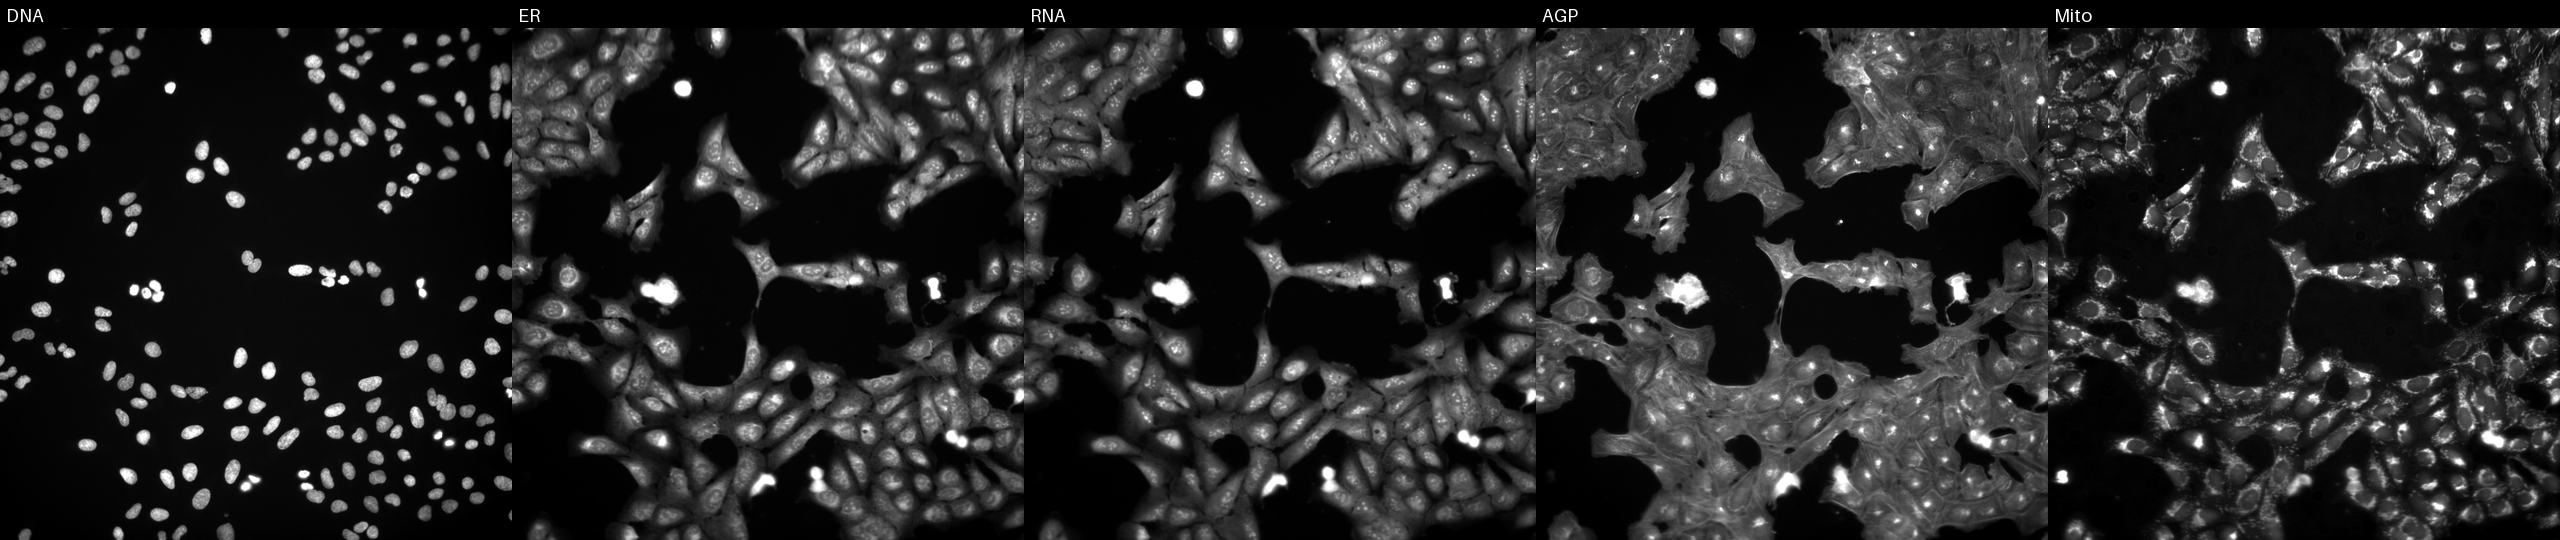
High-content fluorescence microscopy (Cell Painting). Cell line: U2OS. Perturbation: perturbed with a small-molecule compound [SMILES: CCOC(=O)C1=C(C)N(C)C(C)=C(C(=O)OCC)C1c1cccnc1] (JUMP id JCP2022_042556). From left to right: DNA, ER, RNA, AGP, and Mito.